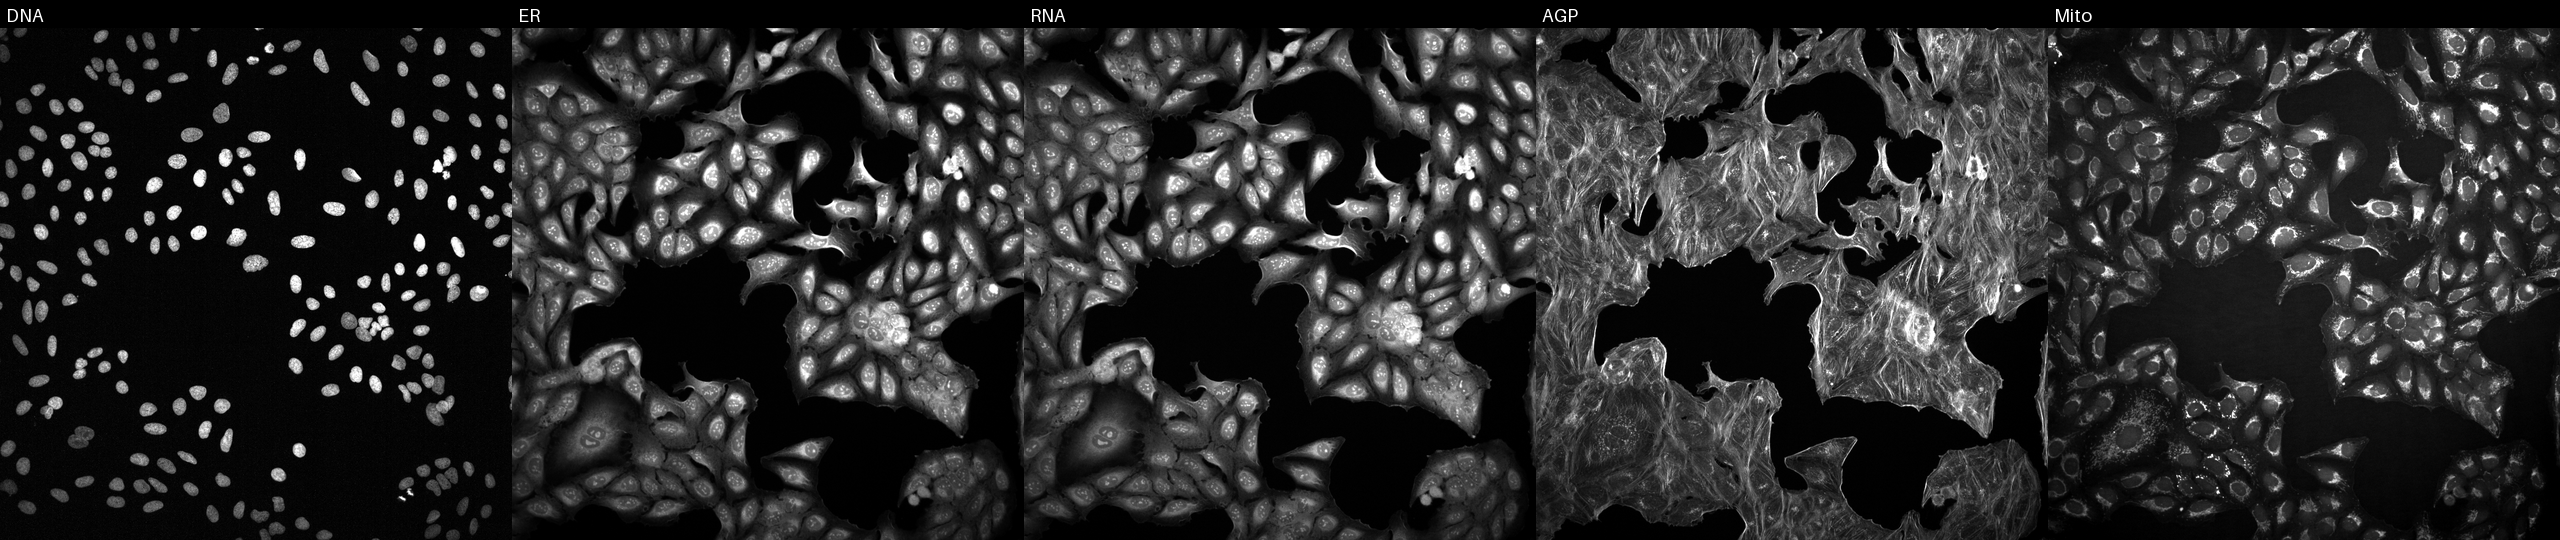
Five-channel Cell Painting image of U2OS cells exposed to a small-molecule compound (InChIKey YKDDIYHPMRQWDT-UHFFFAOYSA-N) (JUMP id JCP2022_108992). Panels show, left to right, DNA, ER, RNA, AGP, and Mito. Source 2, plate 1053601763, well M09.